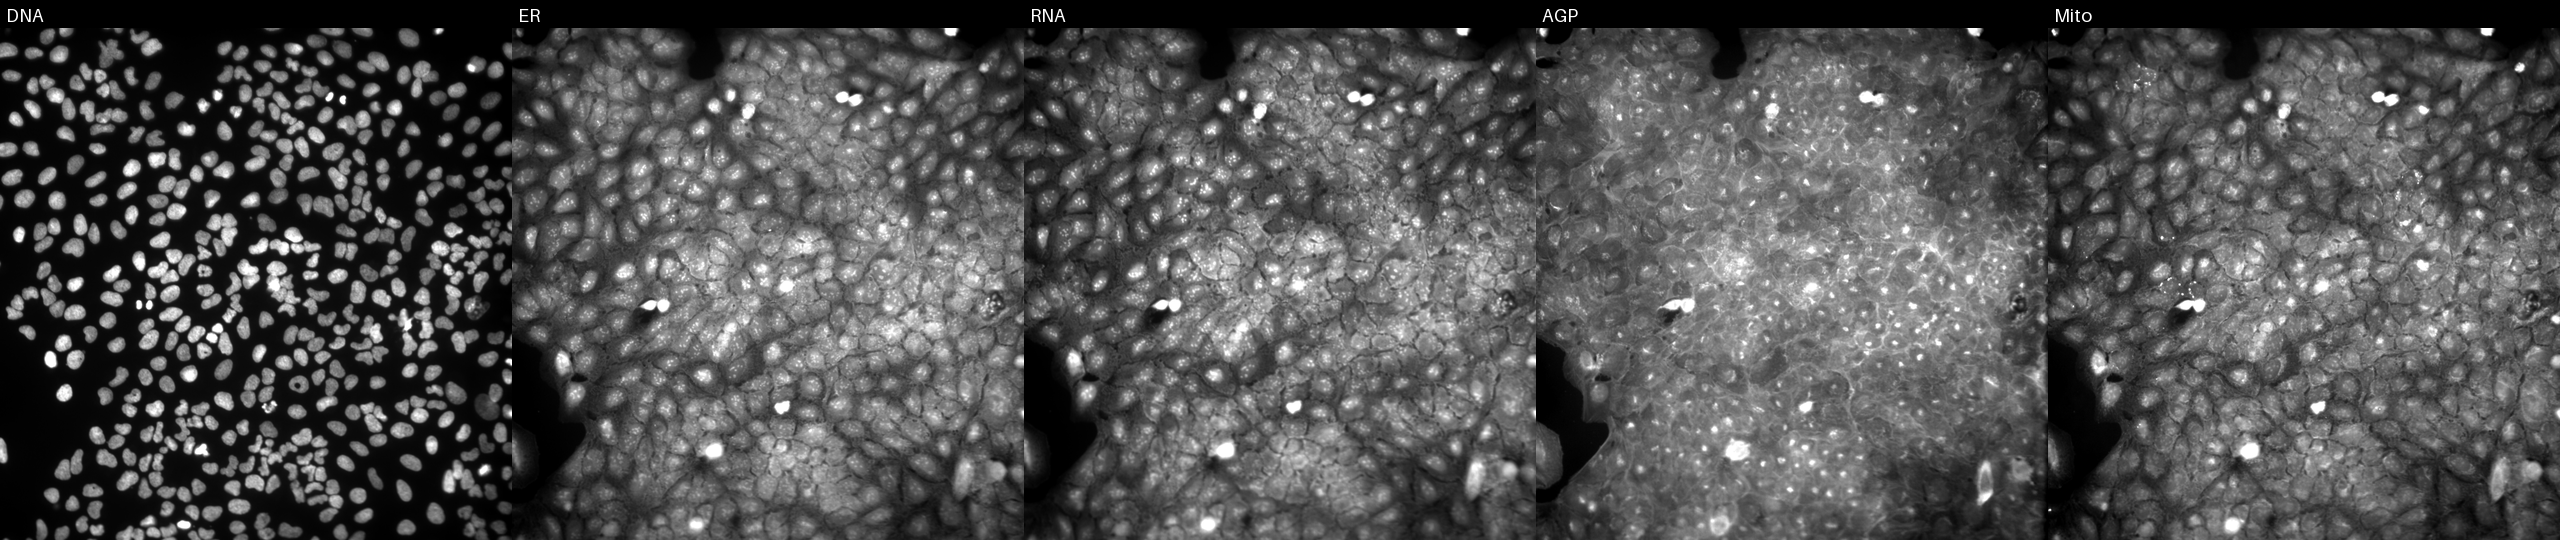
This image strip shows the five Cell Painting channels for a single field of U2OS cells exposed to a small-molecule compound (InChIKey UZIHABIJZKNLSJ-UHFFFAOYSA-N) (JUMP id JCP2022_092498). Channels (left→right): Hoechst 33342, concanavalin A, SYTO 14, phalloidin and WGA, MitoTracker.